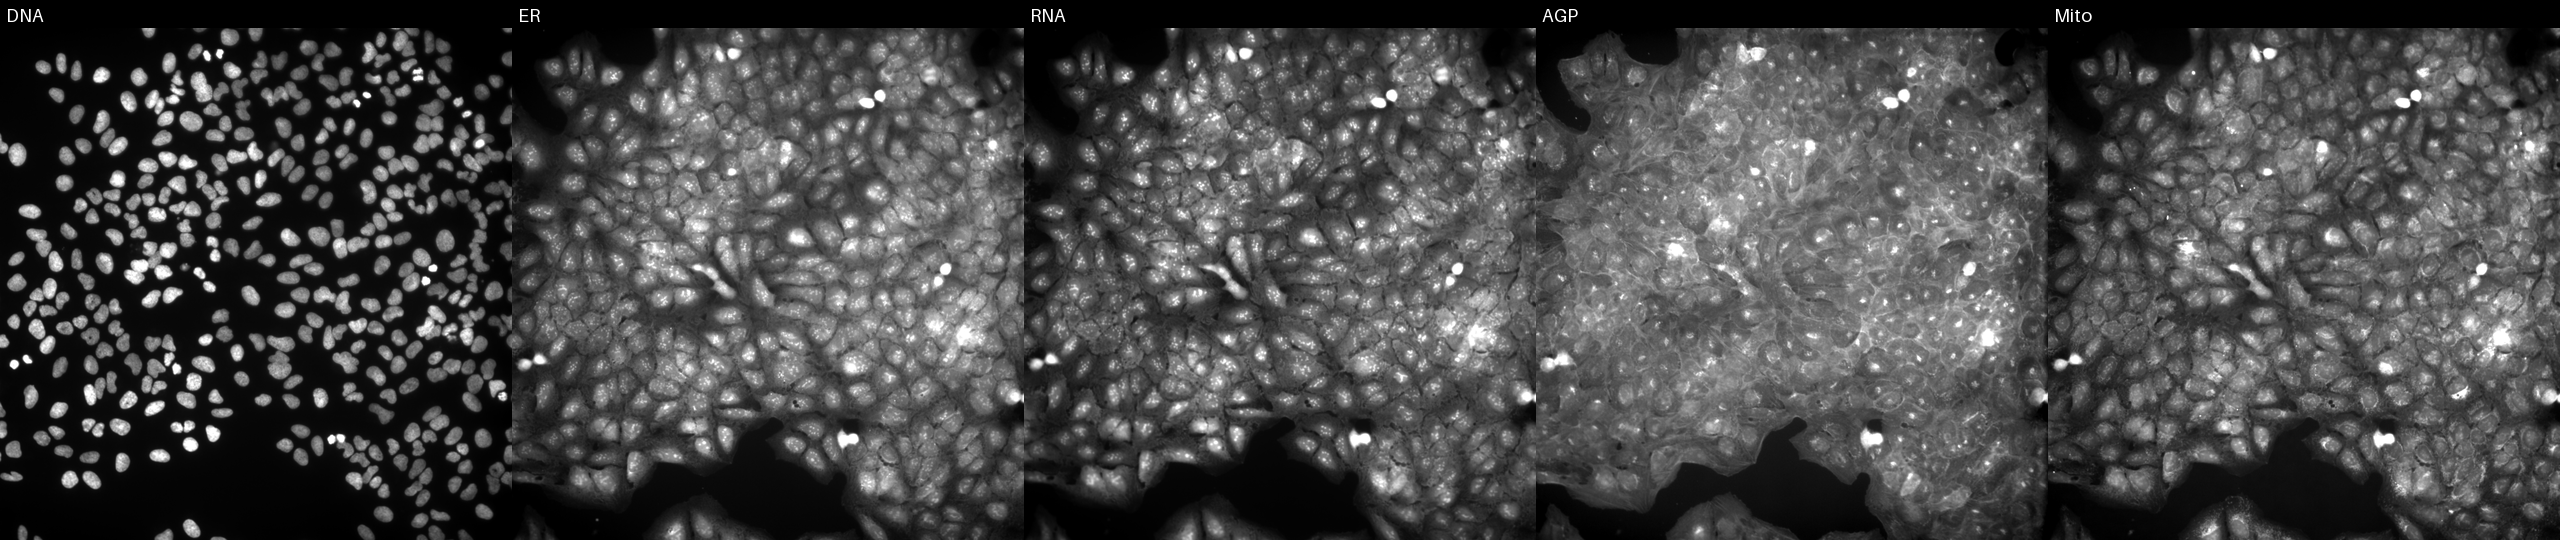
This image strip shows the five Cell Painting channels for a single field of U2OS cells perturbed with a small-molecule compound [SMILES: Cc1c(NC(C)c2ccccc2O)c(=O)n(-c2ccccc2)n1C]. Channels (left→right): DNA (nuclei); ER (endoplasmic reticulum); RNA (nucleoli and cytoplasmic RNA); AGP (actin cytoskeleton, Golgi, and plasma membrane); Mito (mitochondria). Source 9, plate GR00003382, well AA16.